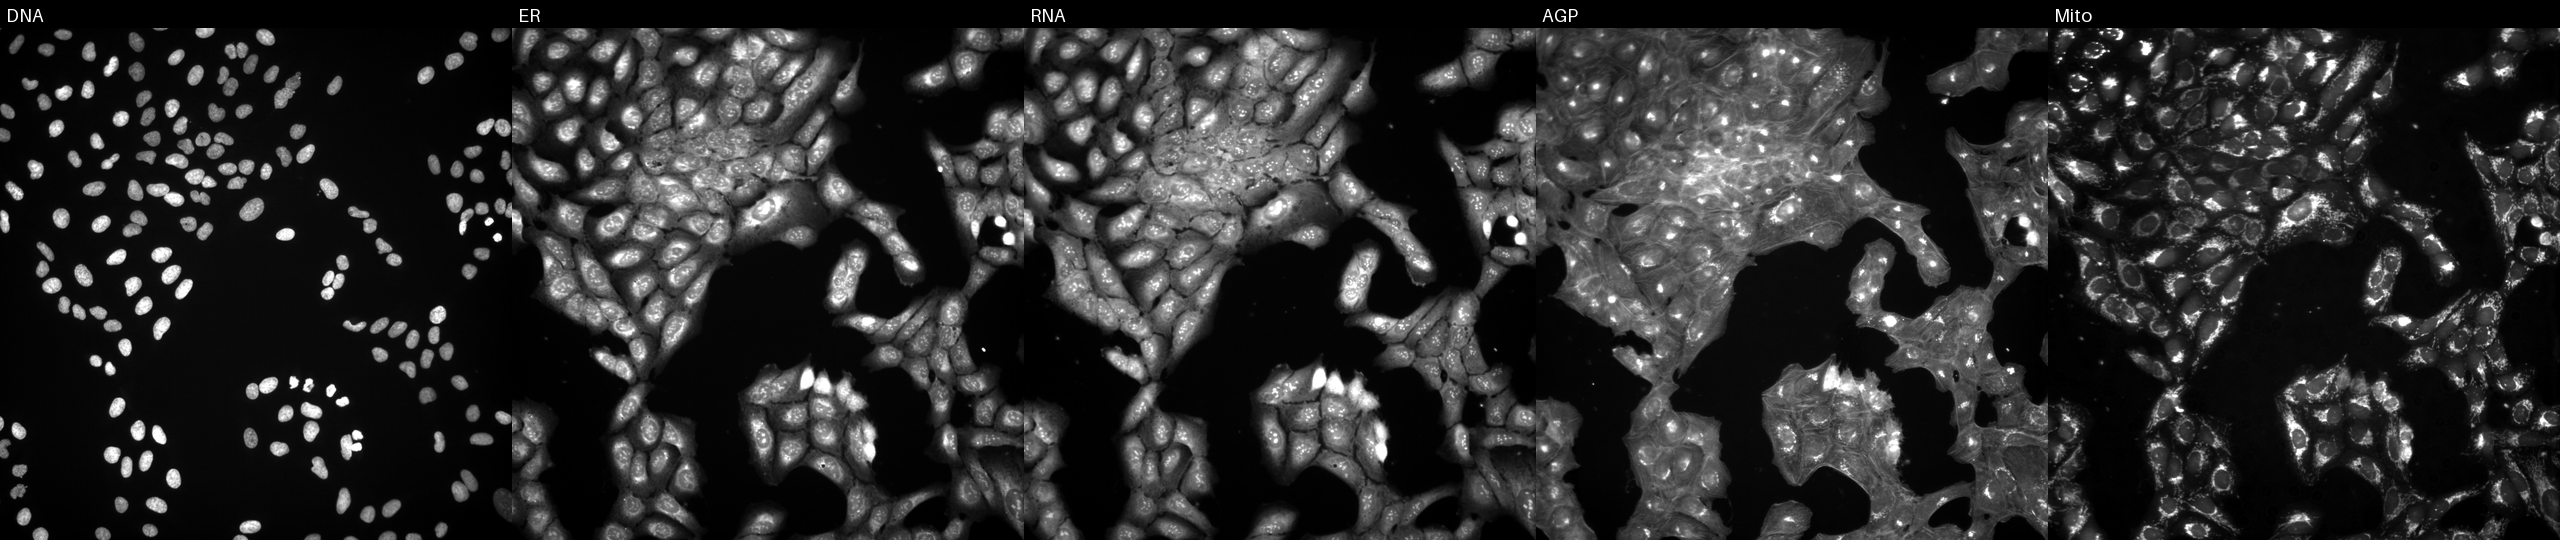
JUMP Cell Painting — TARGET2 plate. U2OS cells perturbed with a small-molecule compound (InChIKey PIMZUZSSNYHVCU-UHFFFAOYSA-N) (JUMP id JCP2022_068838). Panels show, left to right, Hoechst 33342, concanavalin A, SYTO 14, phalloidin and WGA, MitoTracker.